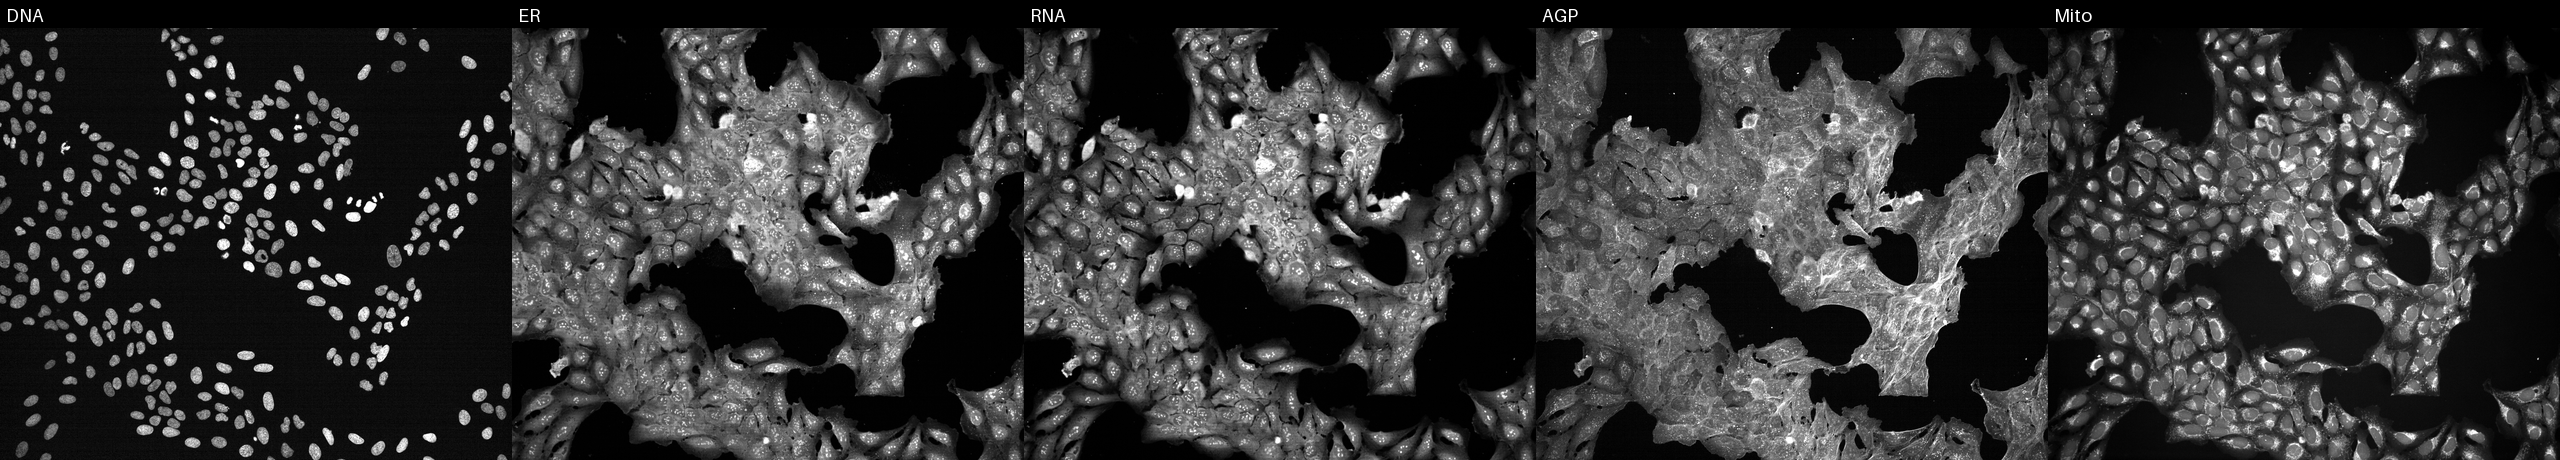
Panels show, left to right, DNA, ER, RNA, AGP, and Mito. U2OS osteosarcoma cells perturbed with a small-molecule compound [SMILES: CN1CCc2nc(C(=O)NC3CC(C(=O)N(C)C)CCC3NC(=O)C(=O)N=c3ccc(Cl)c[nH]3)sc2C1]. Cell Painting assay, JUMP-CP dataset. Source 7, plate CP3-SC1-25, well E07.